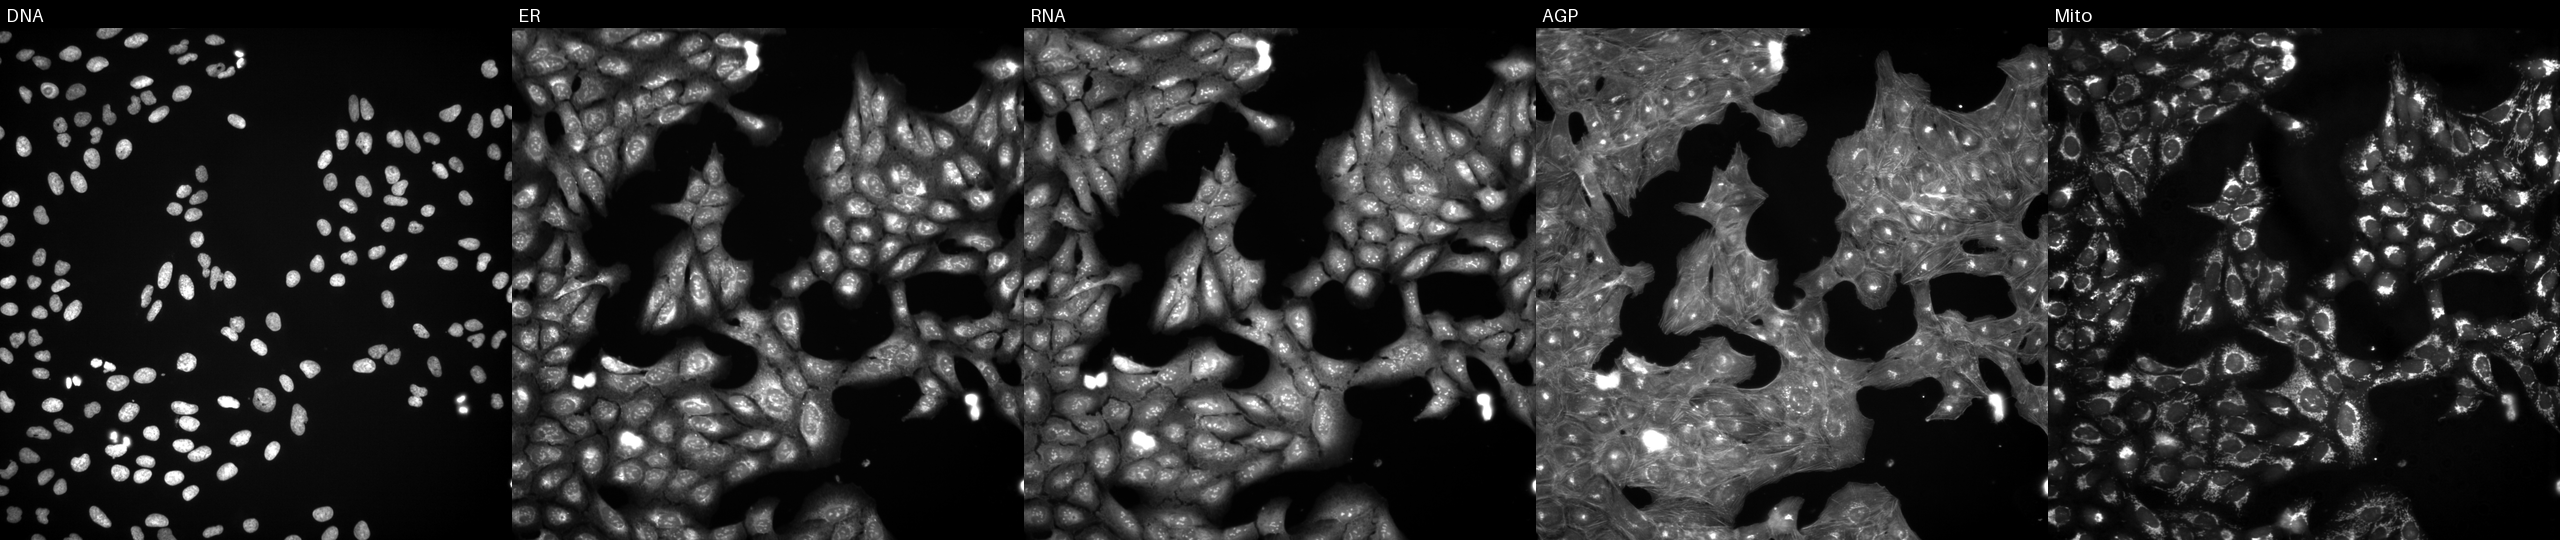
Five-channel Cell Painting image of U2OS cells perturbed with a small-molecule compound. From left to right: Hoechst 33342, concanavalin A, SYTO 14, phalloidin and WGA, MitoTracker.